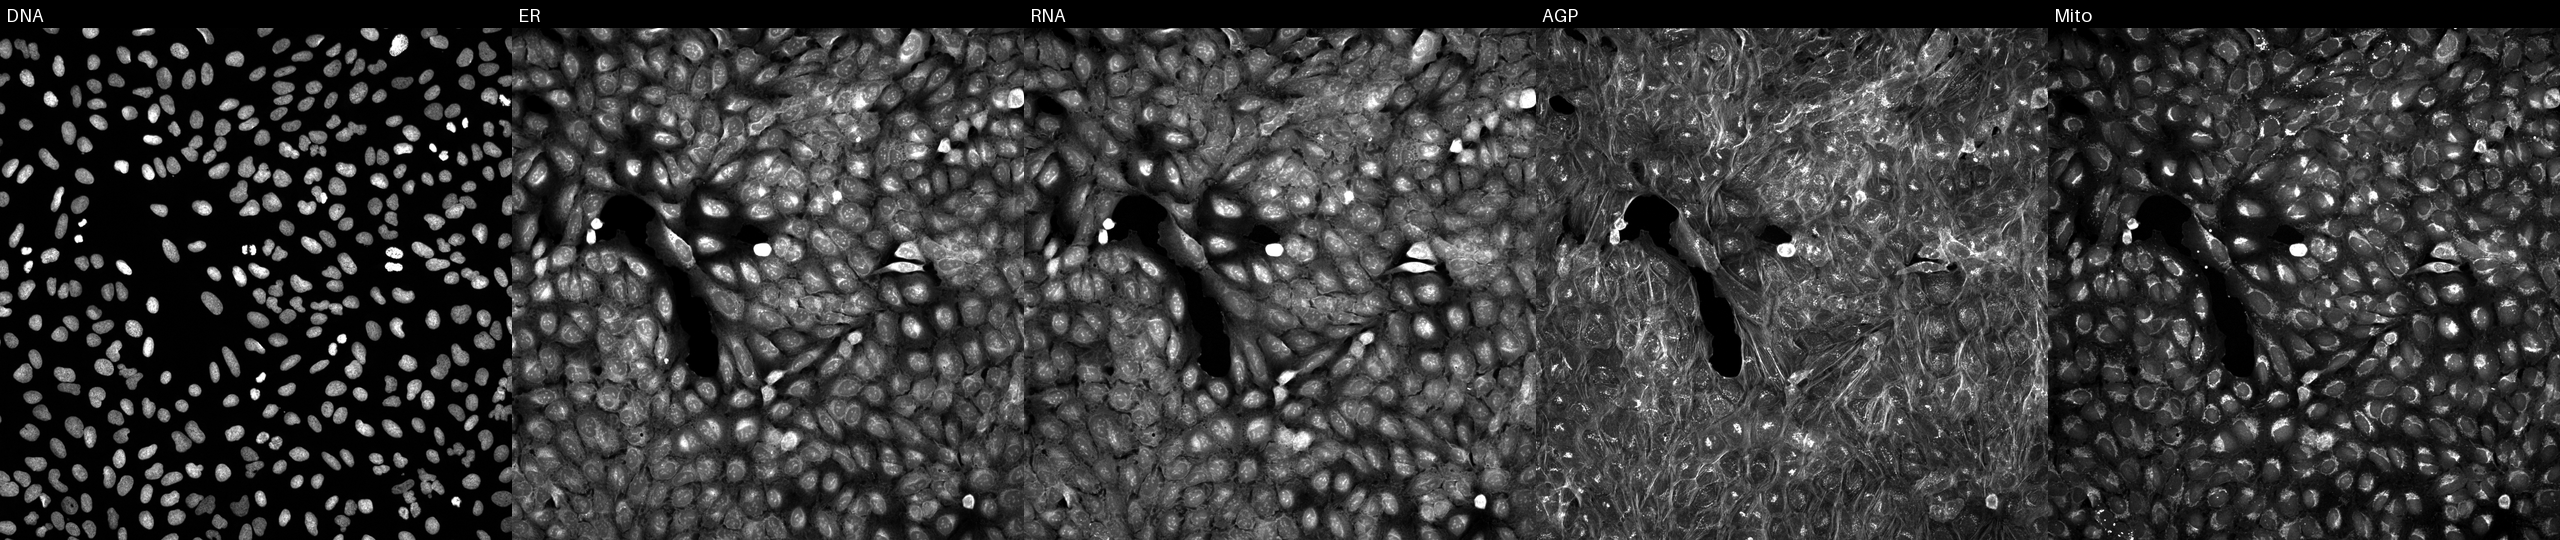
High-content fluorescence microscopy (Cell Painting). Cell line: U2OS. Perturbation: treated with DMSO vehicle only (negative control) (JUMP id JCP2022_033924). Panels show, left to right, DNA (nuclei); ER (endoplasmic reticulum); RNA (nucleoli and cytoplasmic RNA); AGP (actin cytoskeleton, Golgi, and plasma membrane); Mito (mitochondria).